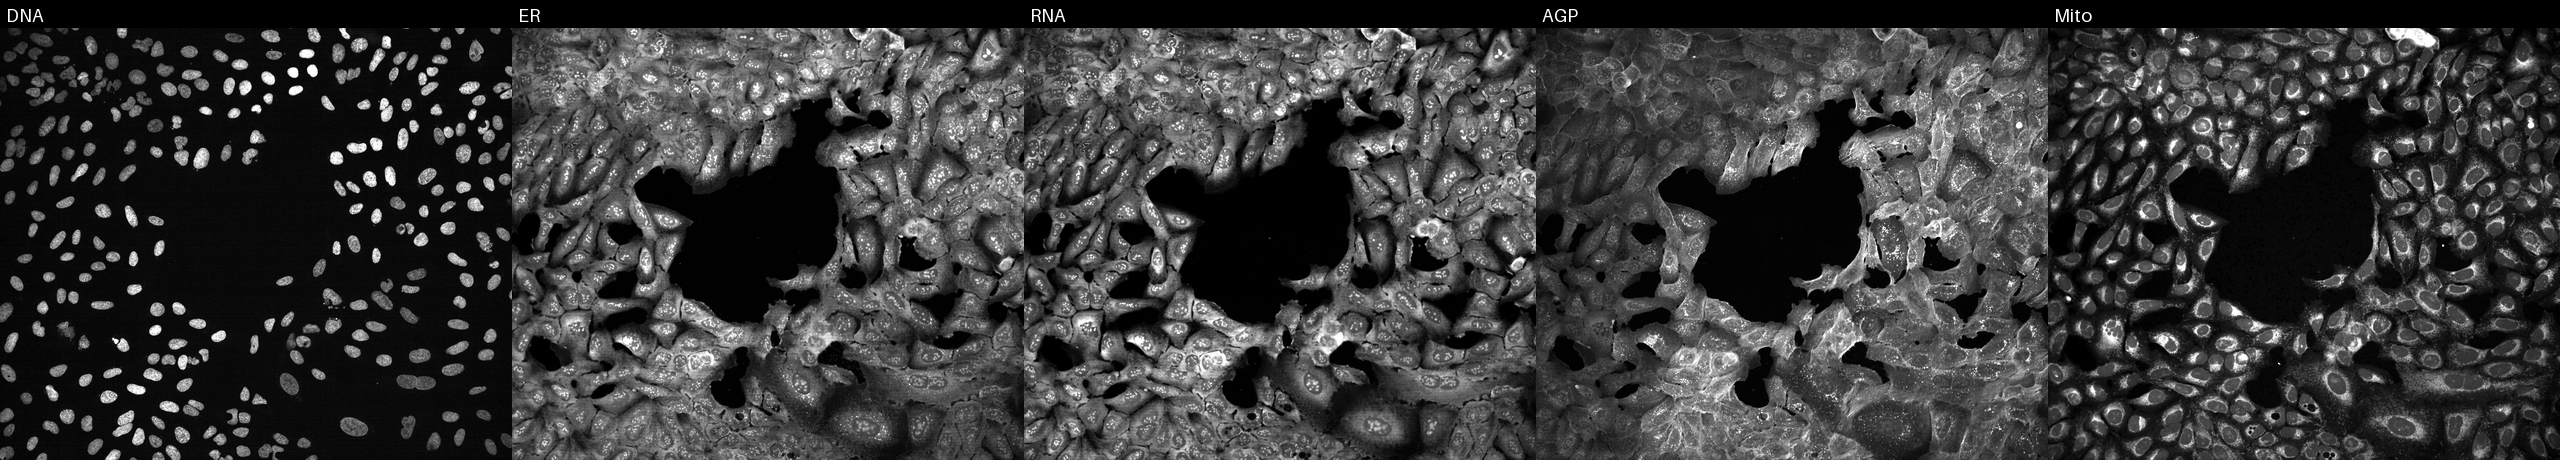
High-content fluorescence microscopy (Cell Painting). Cell line: U2OS. Perturbation: CRISPR-edited to disrupt EPHX3. From left to right: DNA (nuclei); ER (endoplasmic reticulum); RNA (nucleoli and cytoplasmic RNA); AGP (actin cytoskeleton, Golgi, and plasma membrane); Mito (mitochondria).